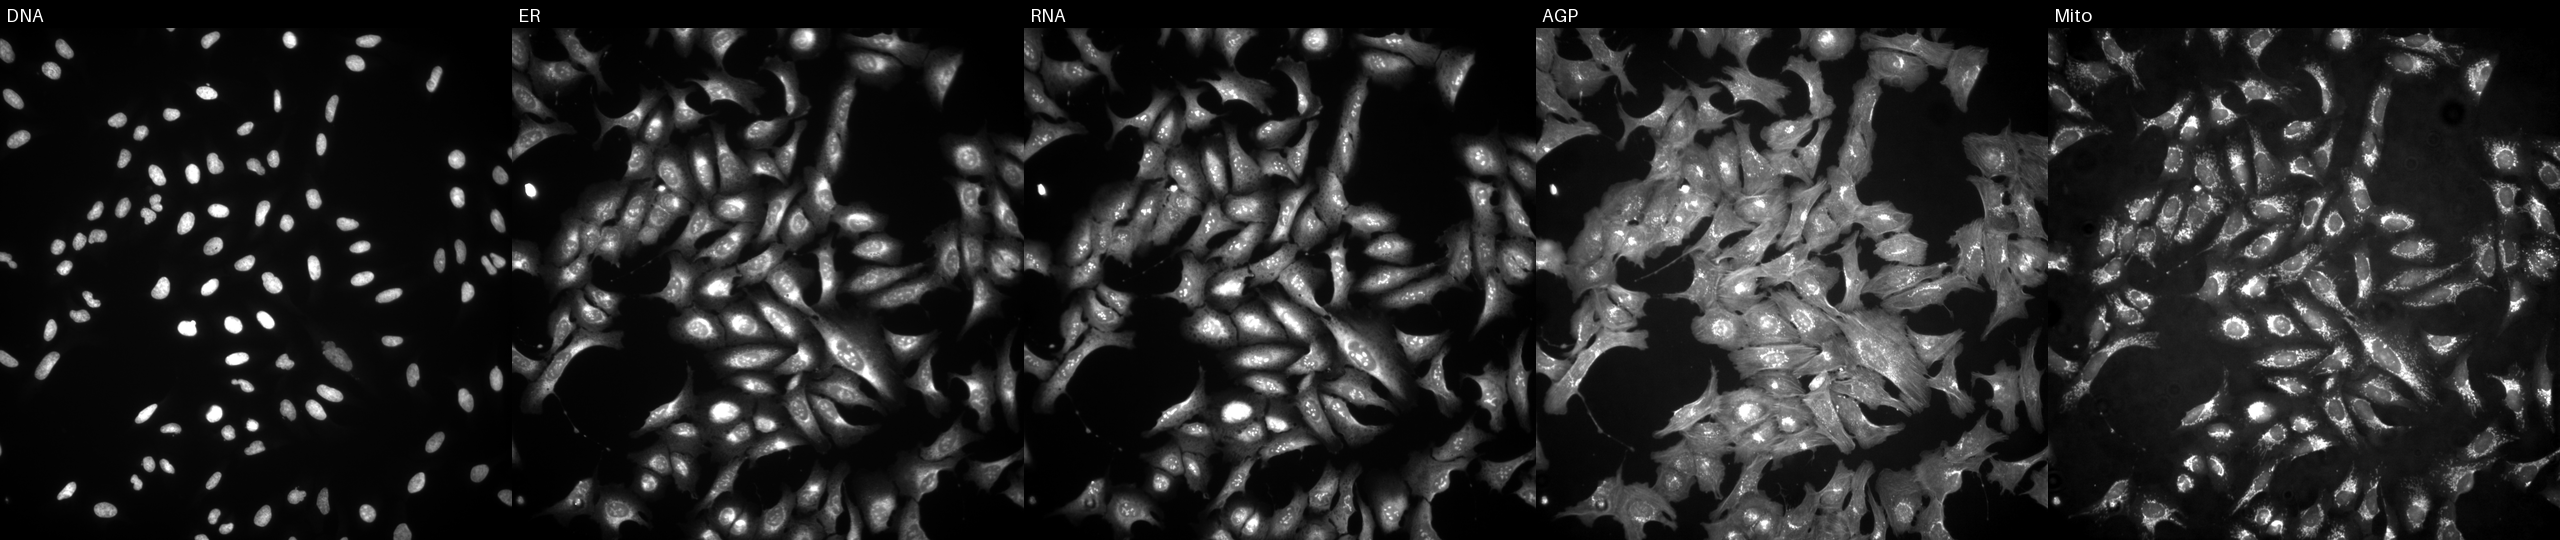
This image strip shows the five Cell Painting channels for a single field of U2OS cells overexpressing ABI3 via ORF transduction. Panels show, left to right, Hoechst 33342, concanavalin A, SYTO 14, phalloidin and WGA, MitoTracker.